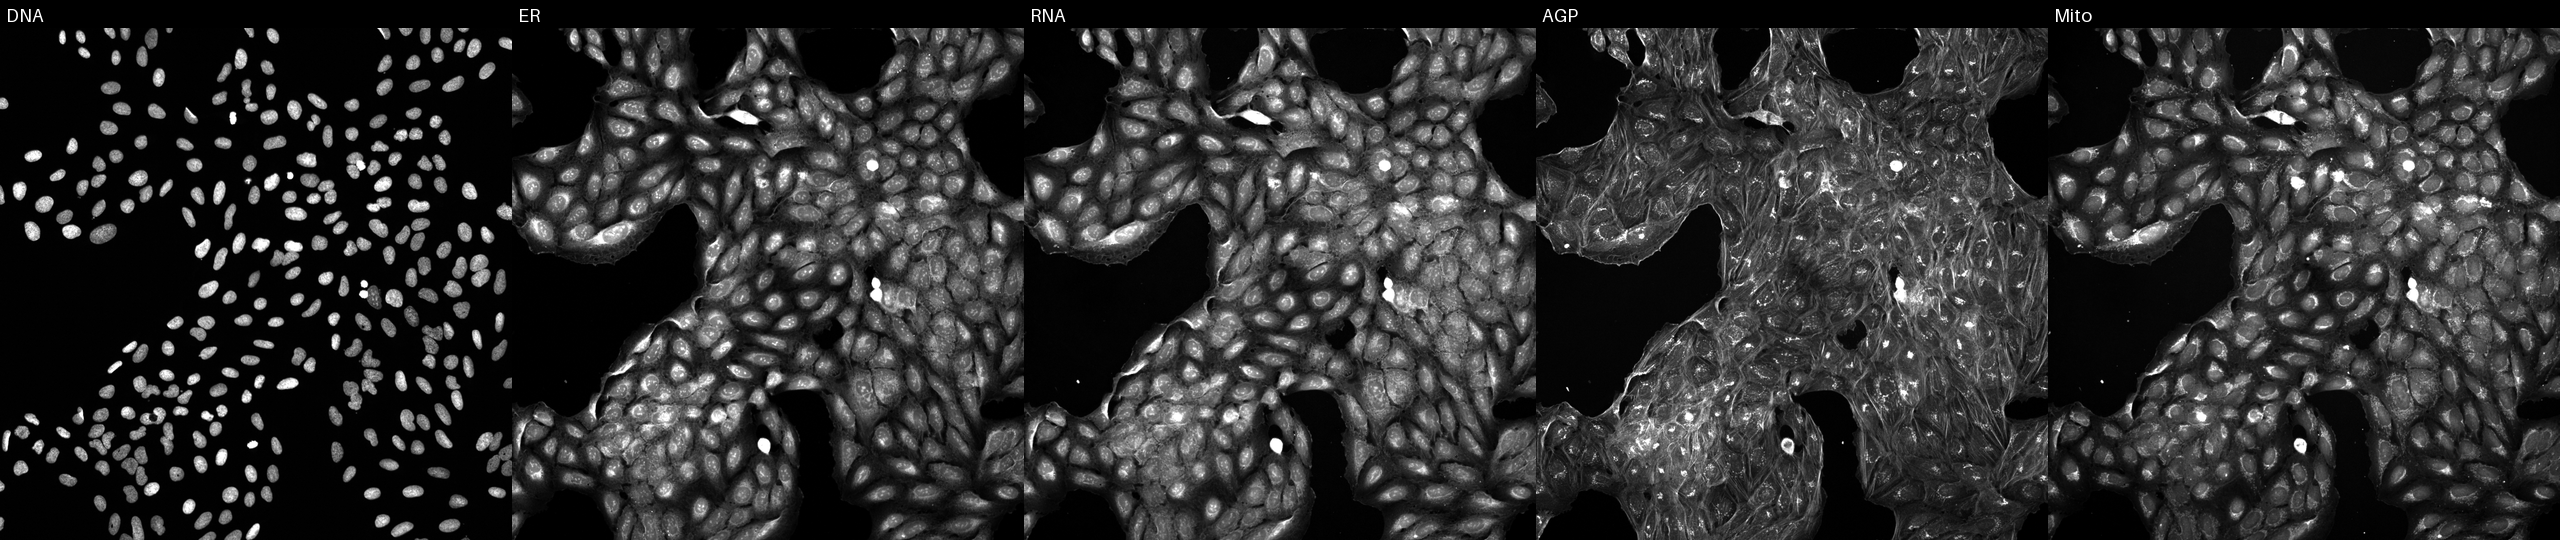
This image strip shows the five Cell Painting channels for a single field of U2OS cells perturbed with a small-molecule compound (InChIKey DUGJWCYMRYRZTJ-UHFFFAOYSA-N). Panels show, left to right, DNA (nuclei); ER (endoplasmic reticulum); RNA (nucleoli and cytoplasmic RNA); AGP (actin cytoskeleton, Golgi, and plasma membrane); Mito (mitochondria).